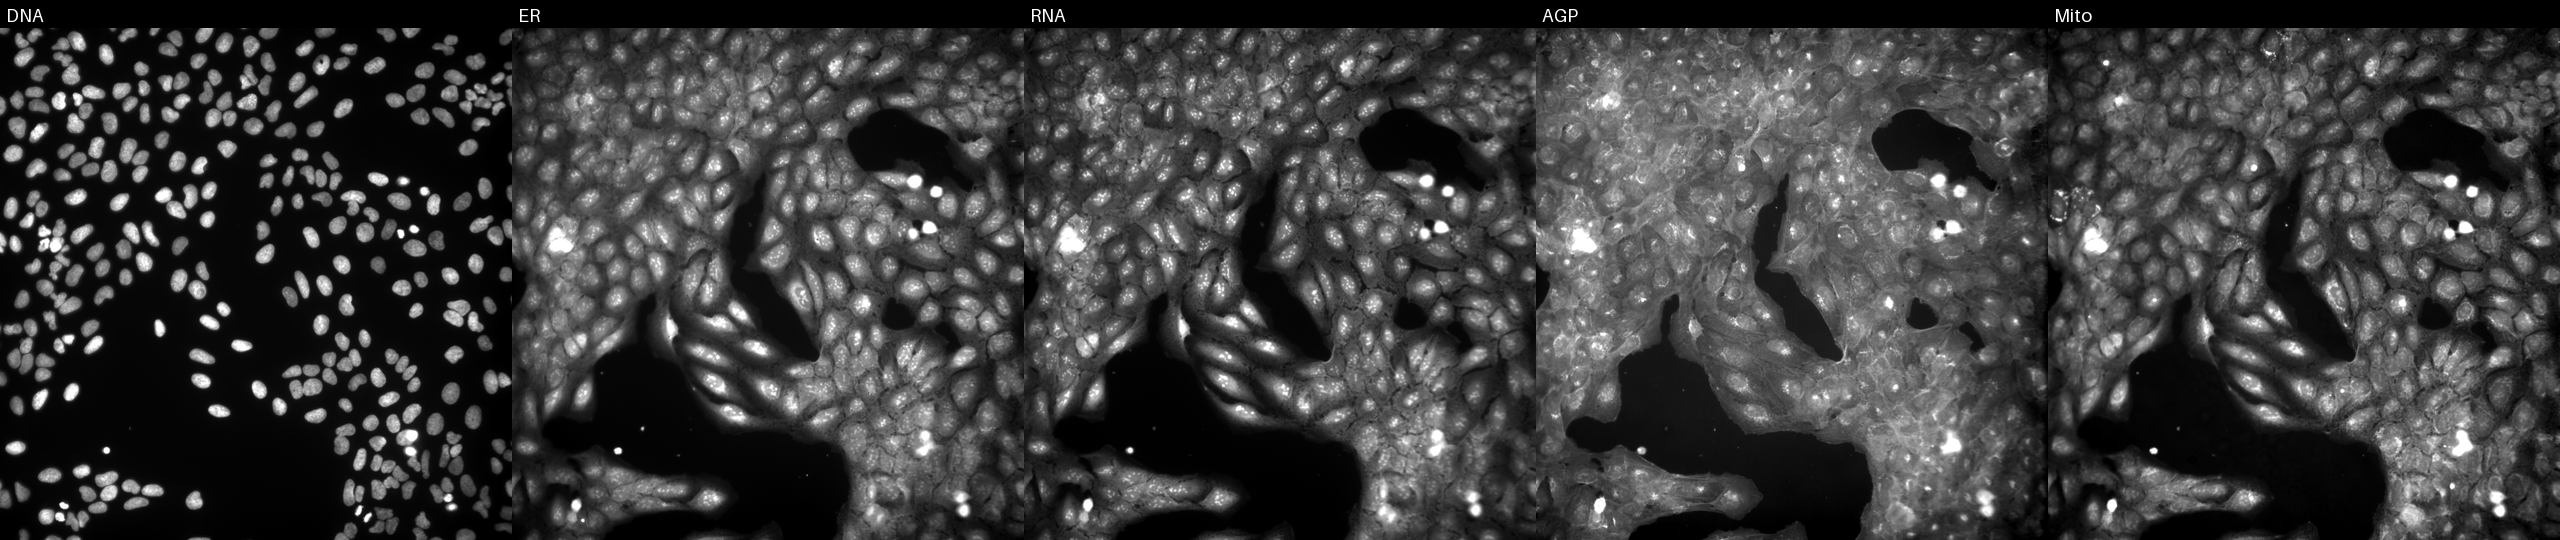
High-content fluorescence microscopy (Cell Painting). Cell line: U2OS. Perturbation: perturbed with a small-molecule compound (InChIKey NGTLIQKVFTWNAQ-UHFFFAOYSA-N) (JUMP id JCP2022_058891). The five panels, left to right, show Hoechst 33342, concanavalin A, SYTO 14, phalloidin and WGA, MitoTracker. Source 9, plate GR00003382, well K42.